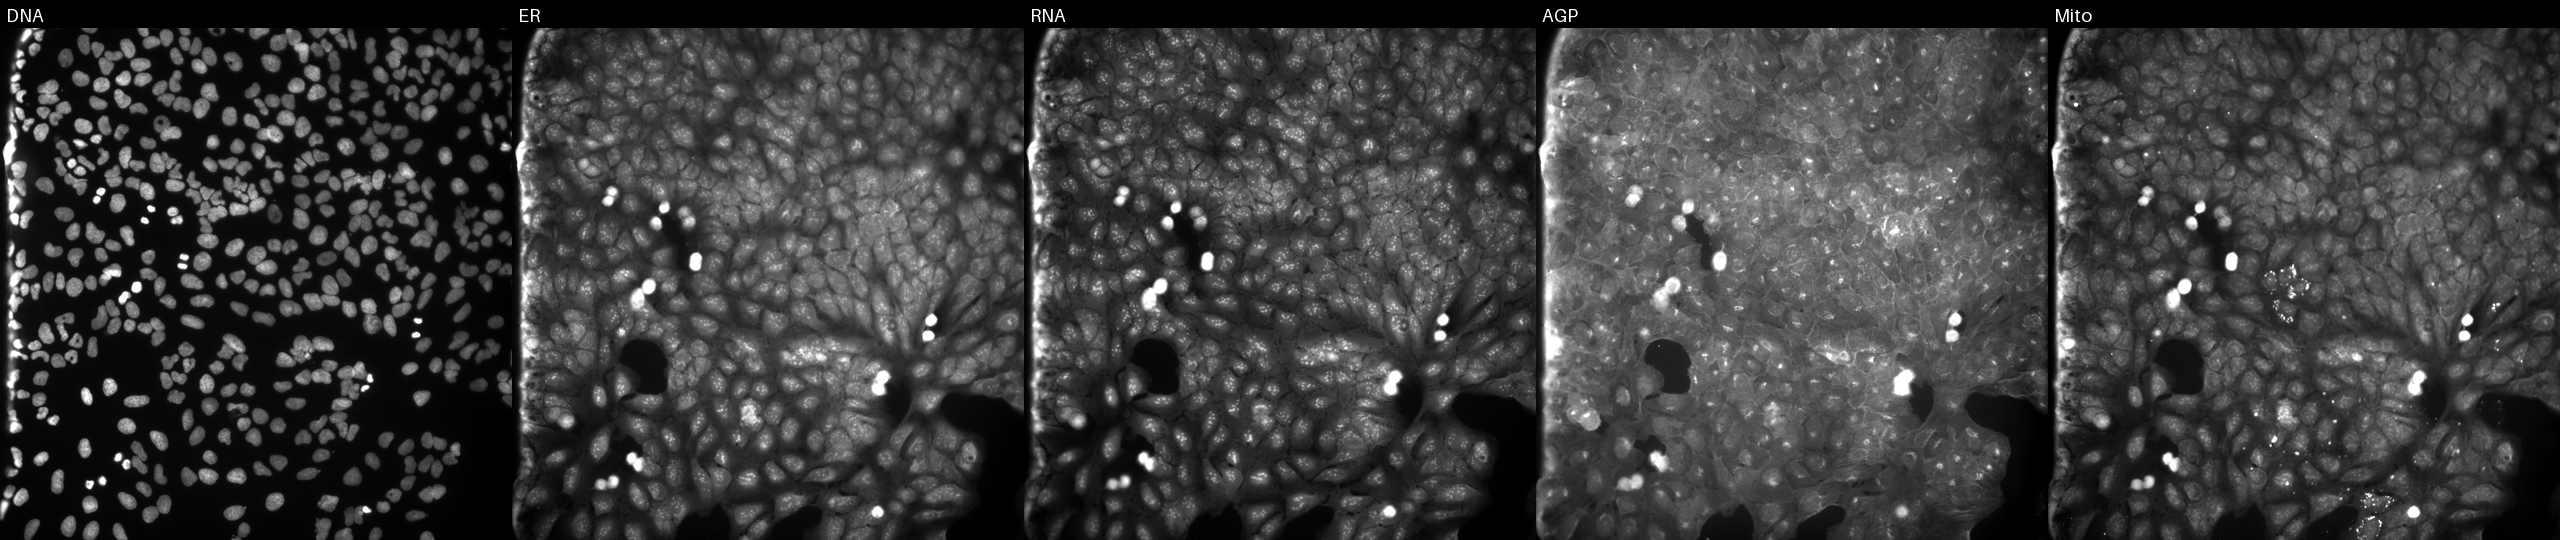
Five-channel Cell Painting image of U2OS cells perturbed with a small-molecule compound (InChIKey MEYQJCUAOPKJPB-UHFFFAOYSA-N). Panels show, left to right, Hoechst 33342, concanavalin A, SYTO 14, phalloidin and WGA, MitoTracker.